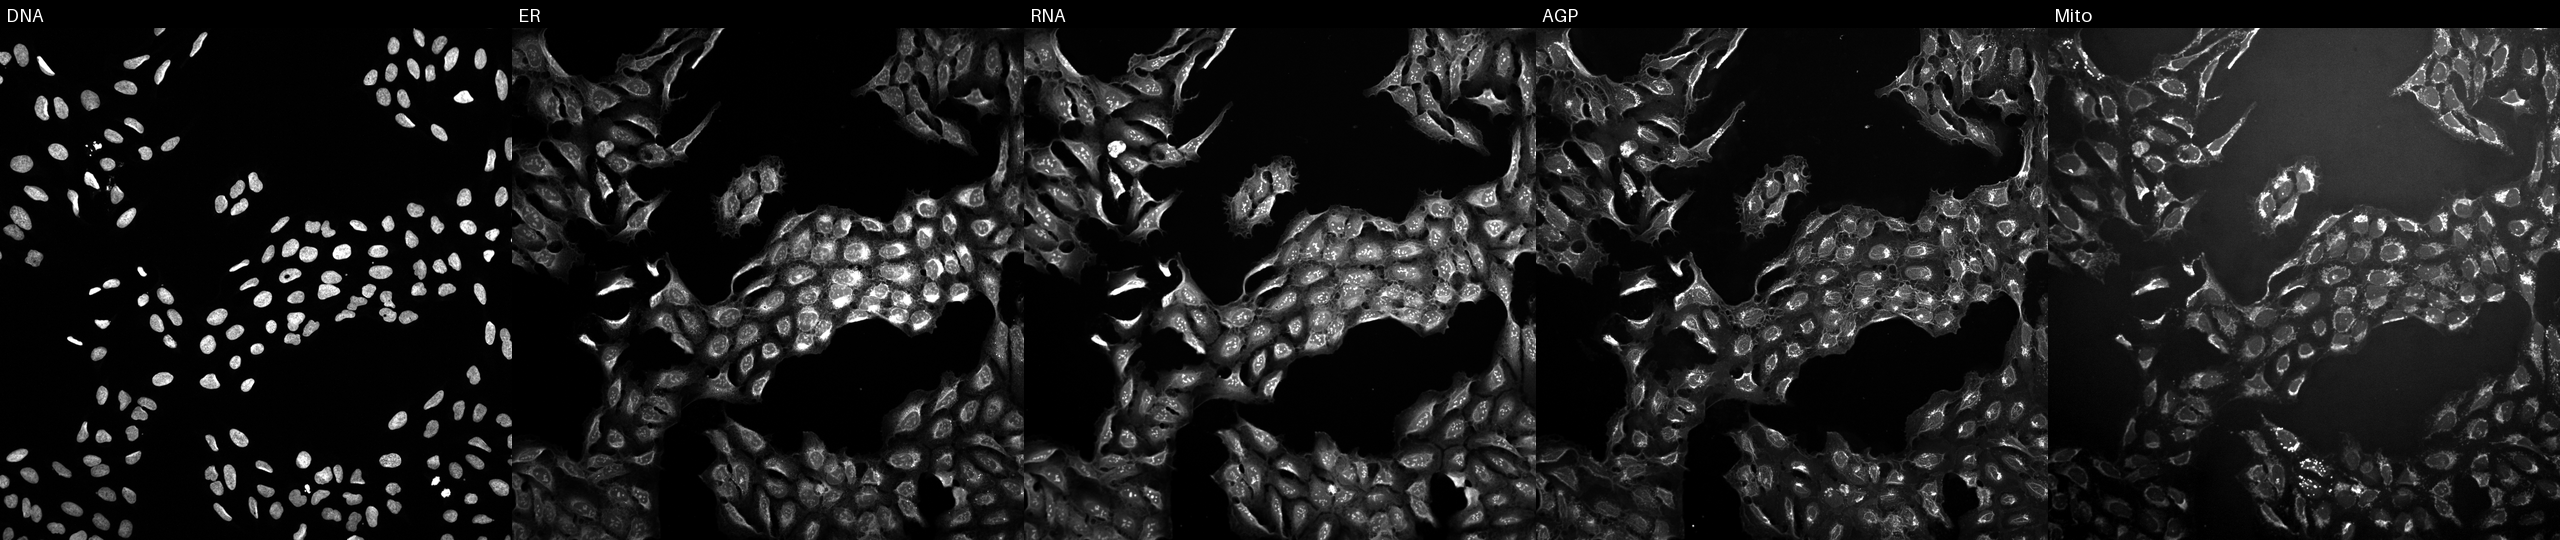
This image strip shows the five Cell Painting channels for a single field of U2OS cells treated with DMSO vehicle only (negative control) (JUMP id JCP2022_033924). Channels (left→right): DNA, ER, RNA, AGP, and Mito.